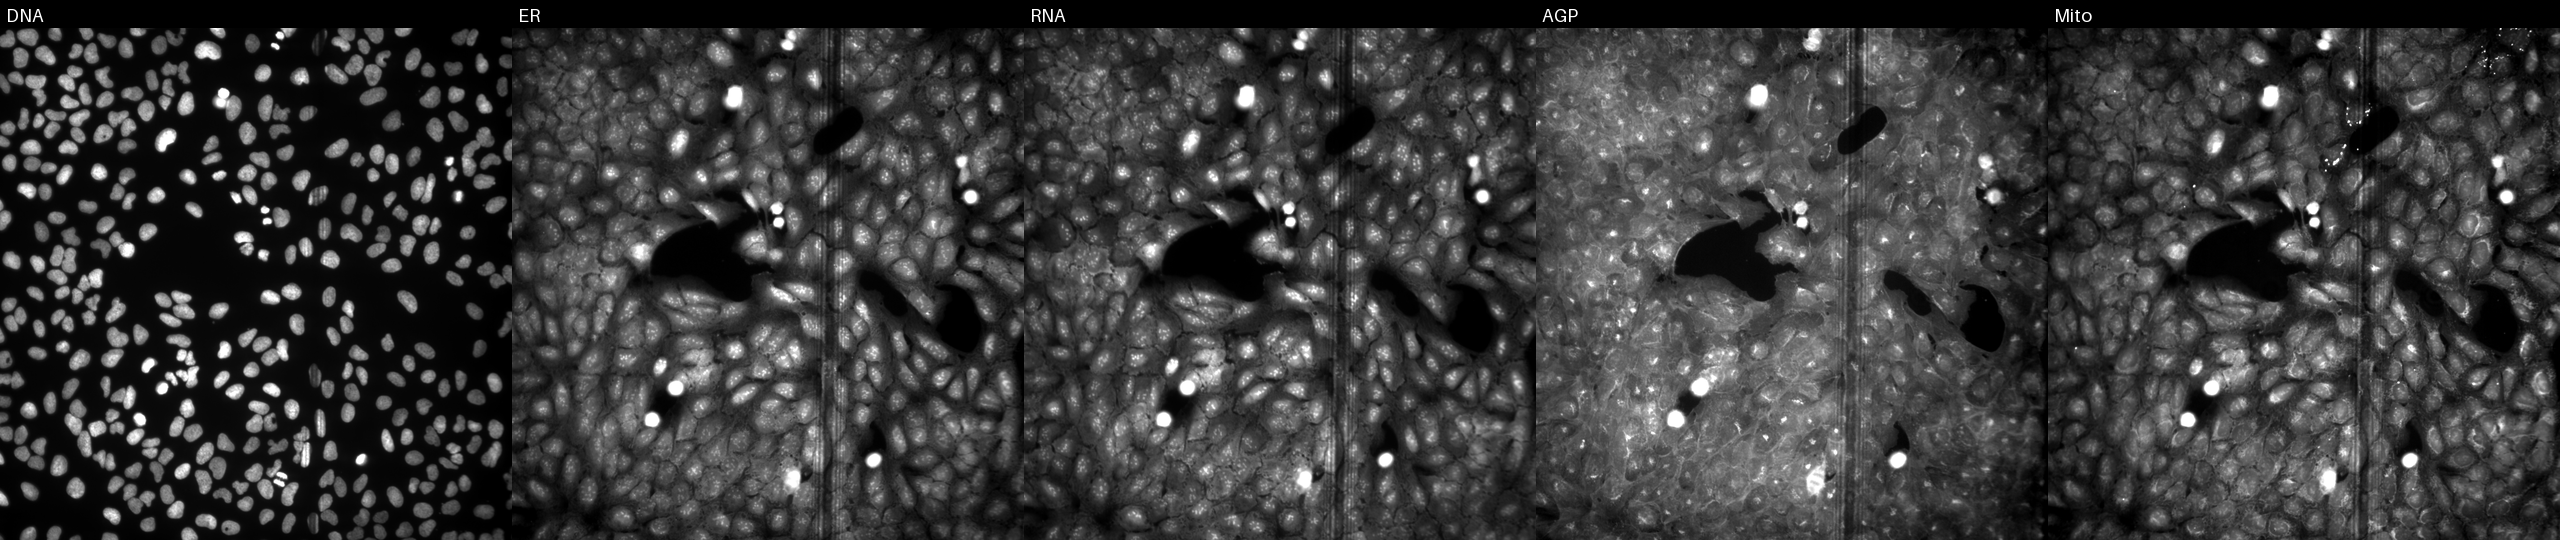
JUMP Cell Painting — COMPOUND plate. U2OS cells exposed to a small-molecule compound. The five panels, left to right, show Hoechst 33342, concanavalin A, SYTO 14, phalloidin and WGA, MitoTracker.